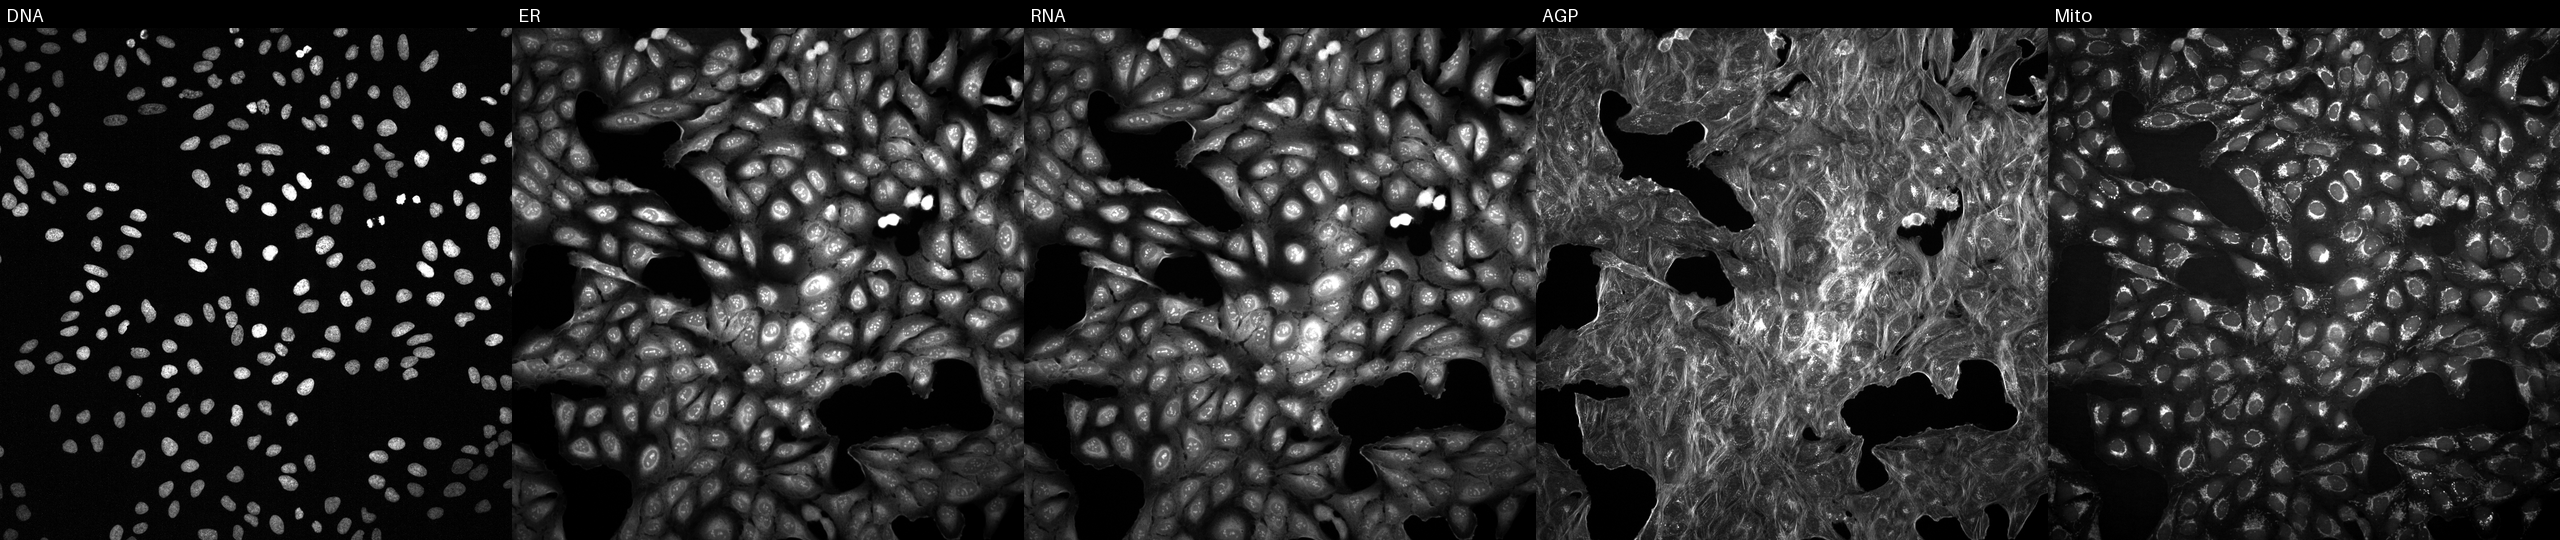
This image strip shows the five Cell Painting channels for a single field of U2OS cells with an unidentified perturbation (not annotated in JUMP metadata). Panels show, left to right, DNA, ER, RNA, AGP, and Mito.